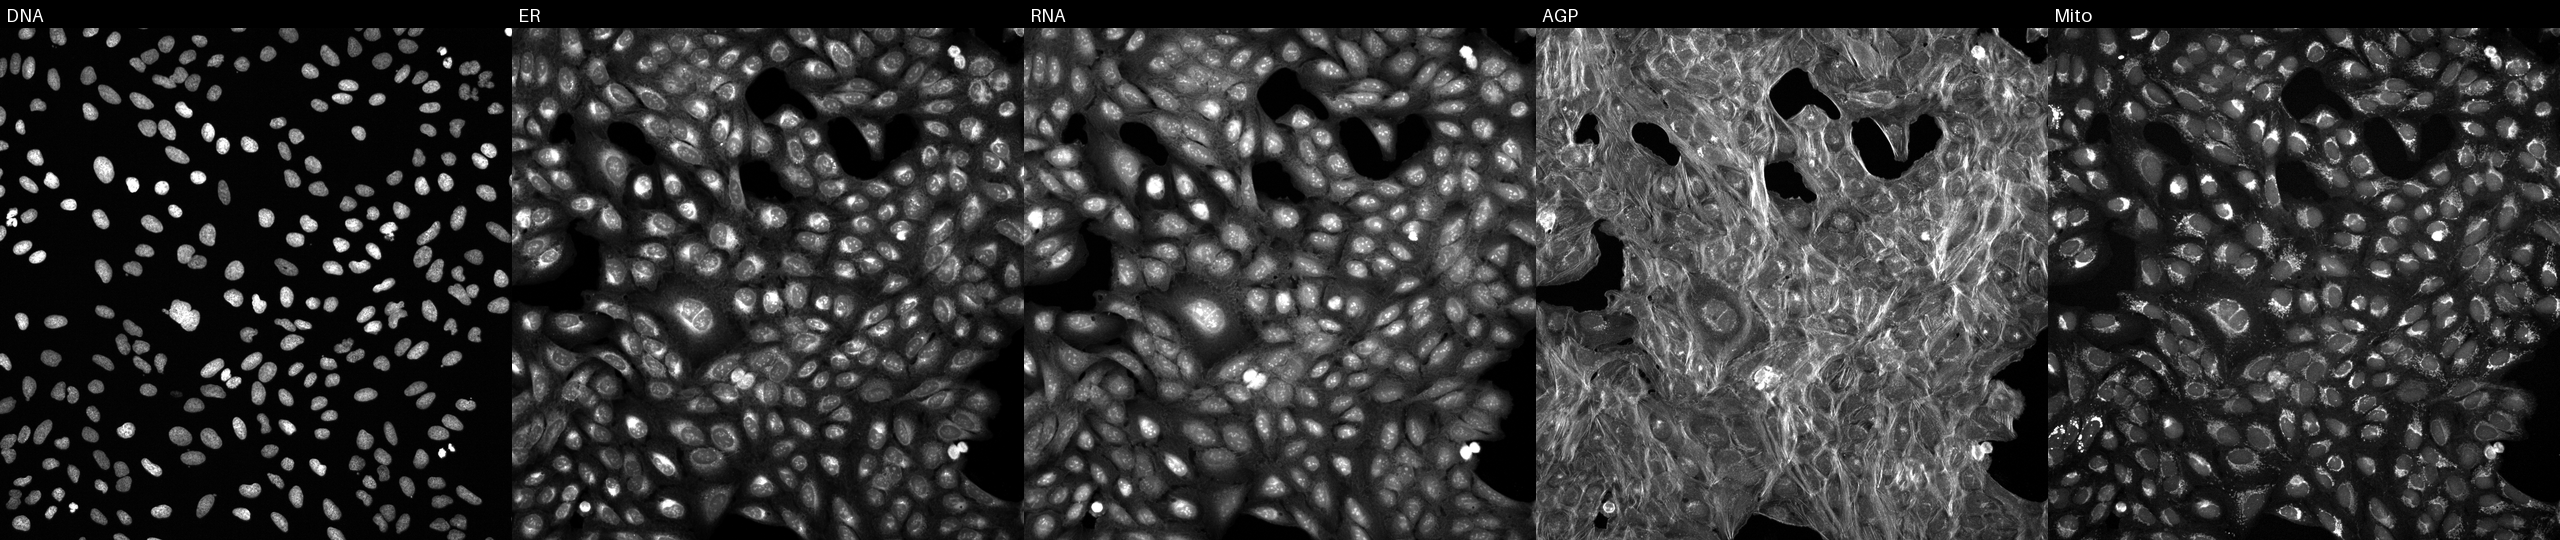
U2OS cells, Cell Painting assay, perturbed with a small-molecule compound (JUMP id JCP2022_050338). Panels show, left to right, DNA, ER, RNA, AGP, and Mito. Each panel is percentile-stretched 16-bit fluorescence.